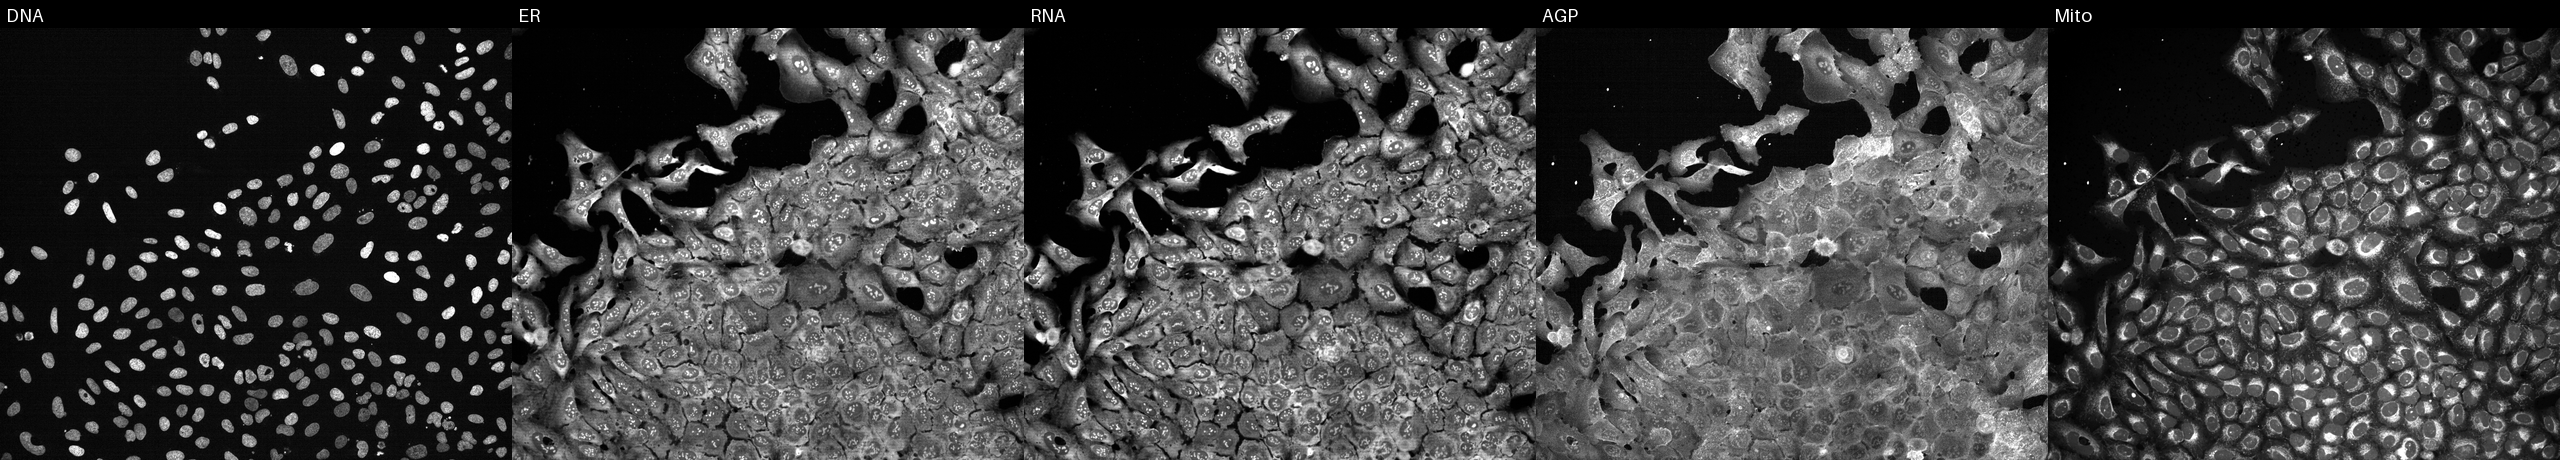
JUMP Cell Painting — CRISPR plate. U2OS cells with UGT2A3 knocked out by CRISPR. From left to right: Hoechst 33342, concanavalin A, SYTO 14, phalloidin and WGA, MitoTracker.